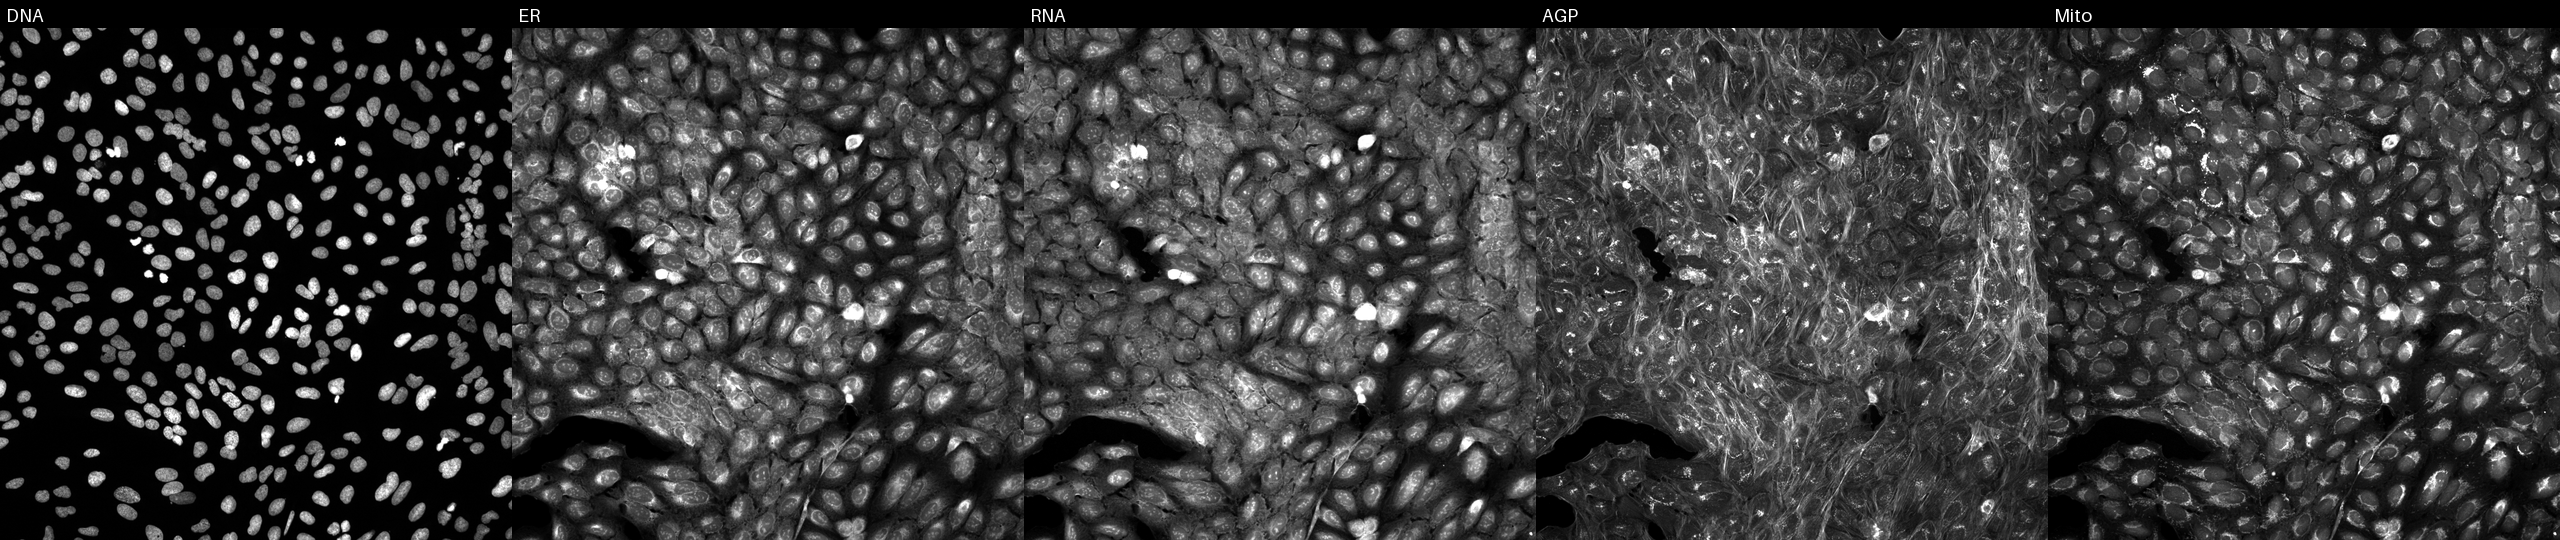
Five-channel Cell Painting image of U2OS cells exposed to a small-molecule compound. The five panels, left to right, show DNA, ER, RNA, AGP, and Mito.